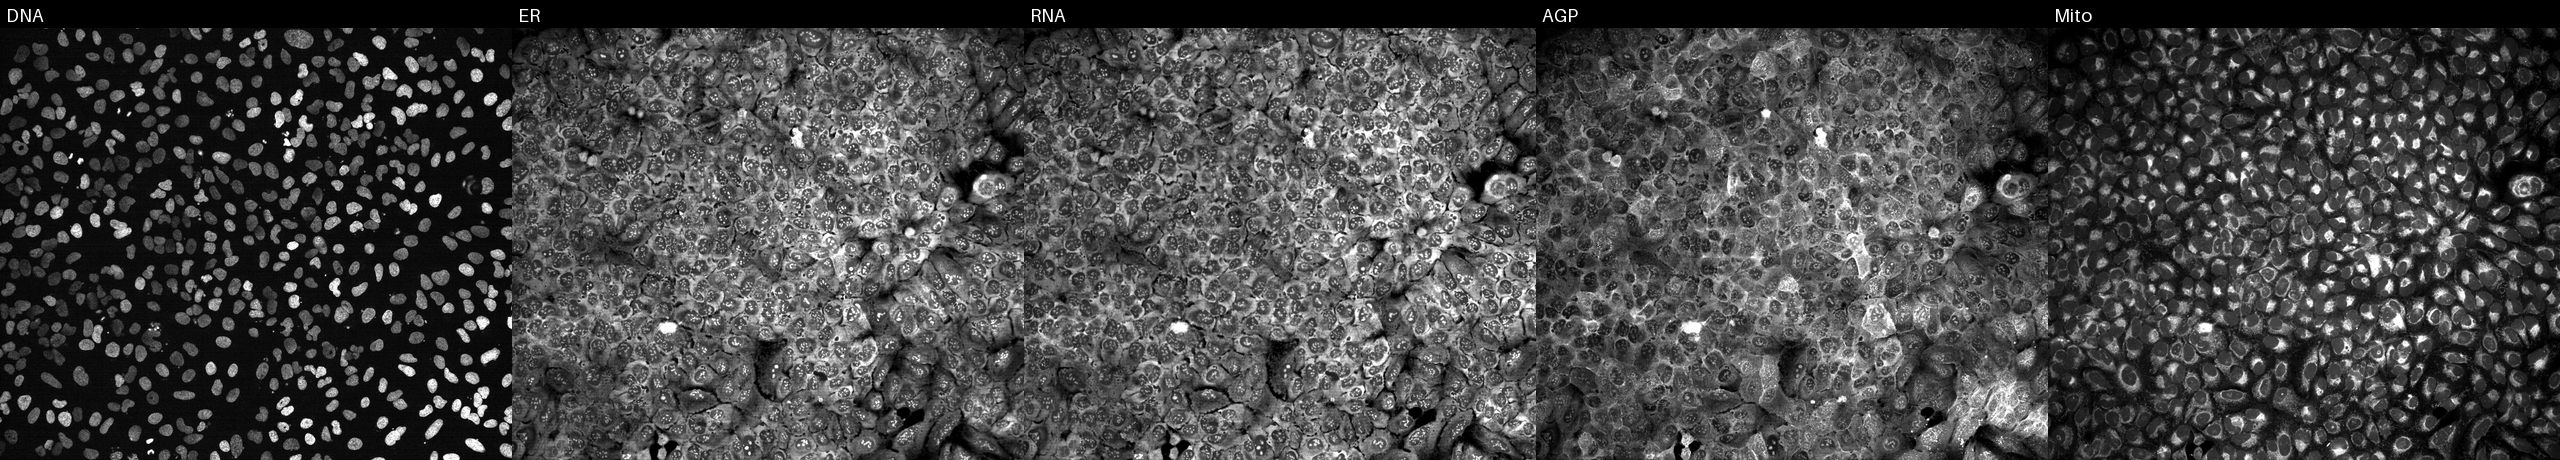
Five-channel Cell Painting image of U2OS cells CRISPR-edited to disrupt IL36A (JUMP id JCP2022_803394). The five panels, left to right, show Hoechst 33342, concanavalin A, SYTO 14, phalloidin and WGA, MitoTracker.